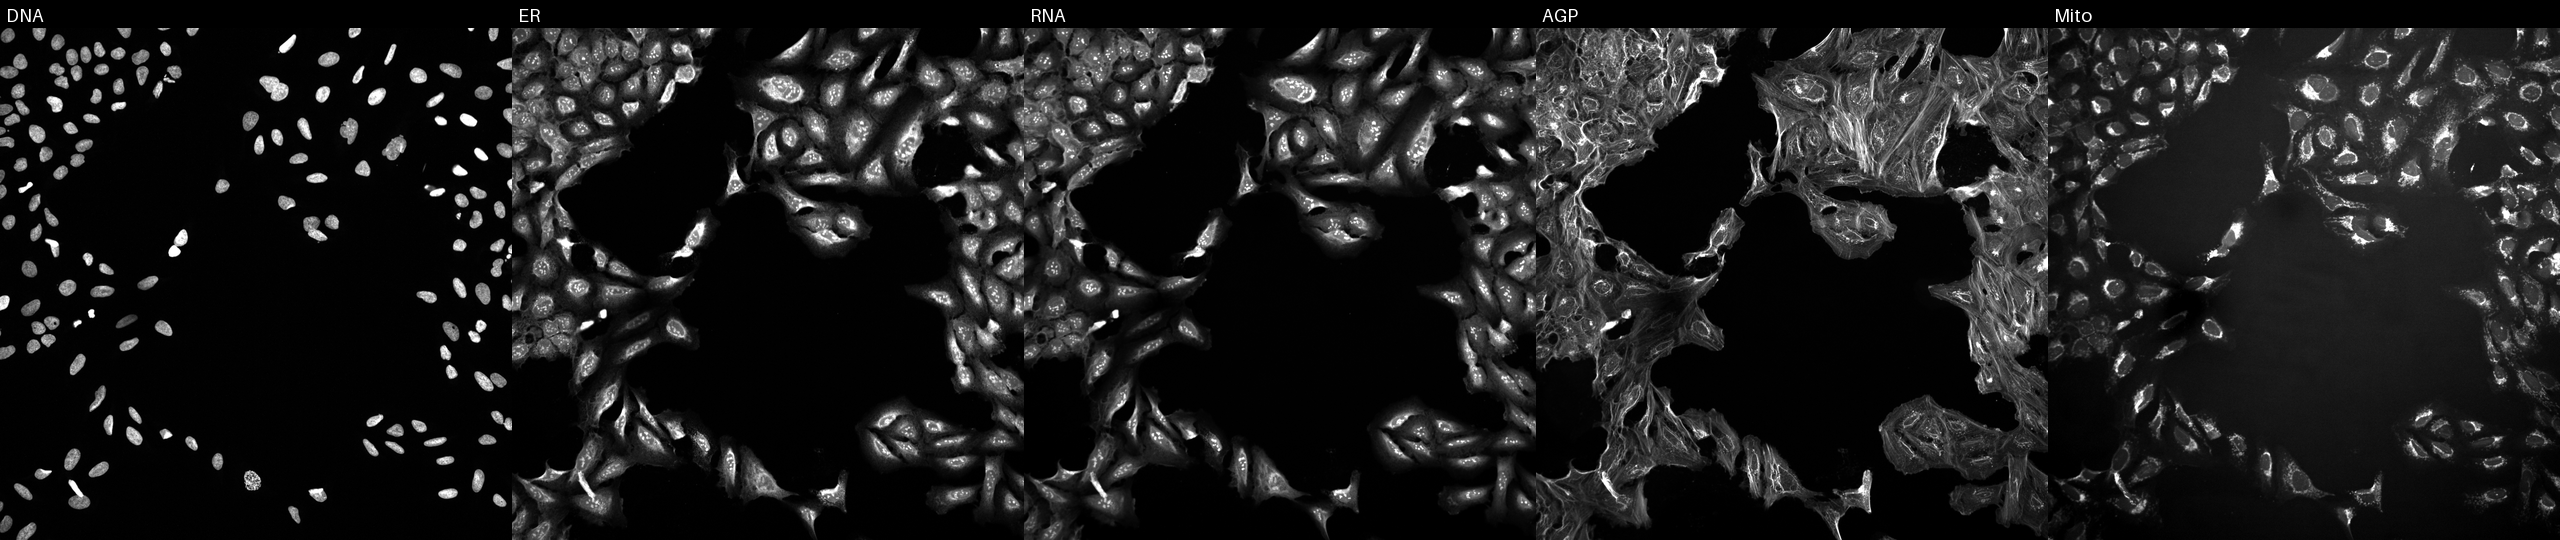
Five-channel Cell Painting image of U2OS cells treated with a small-molecule compound (InChIKey SGRYPYWGNKJSDL-UHFFFAOYSA-N) (JUMP id JCP2022_083099). Panels show, left to right, DNA (nuclei); ER (endoplasmic reticulum); RNA (nucleoli and cytoplasmic RNA); AGP (actin cytoskeleton, Golgi, and plasma membrane); Mito (mitochondria). Source 10, plate Dest210726-160150, well I07.